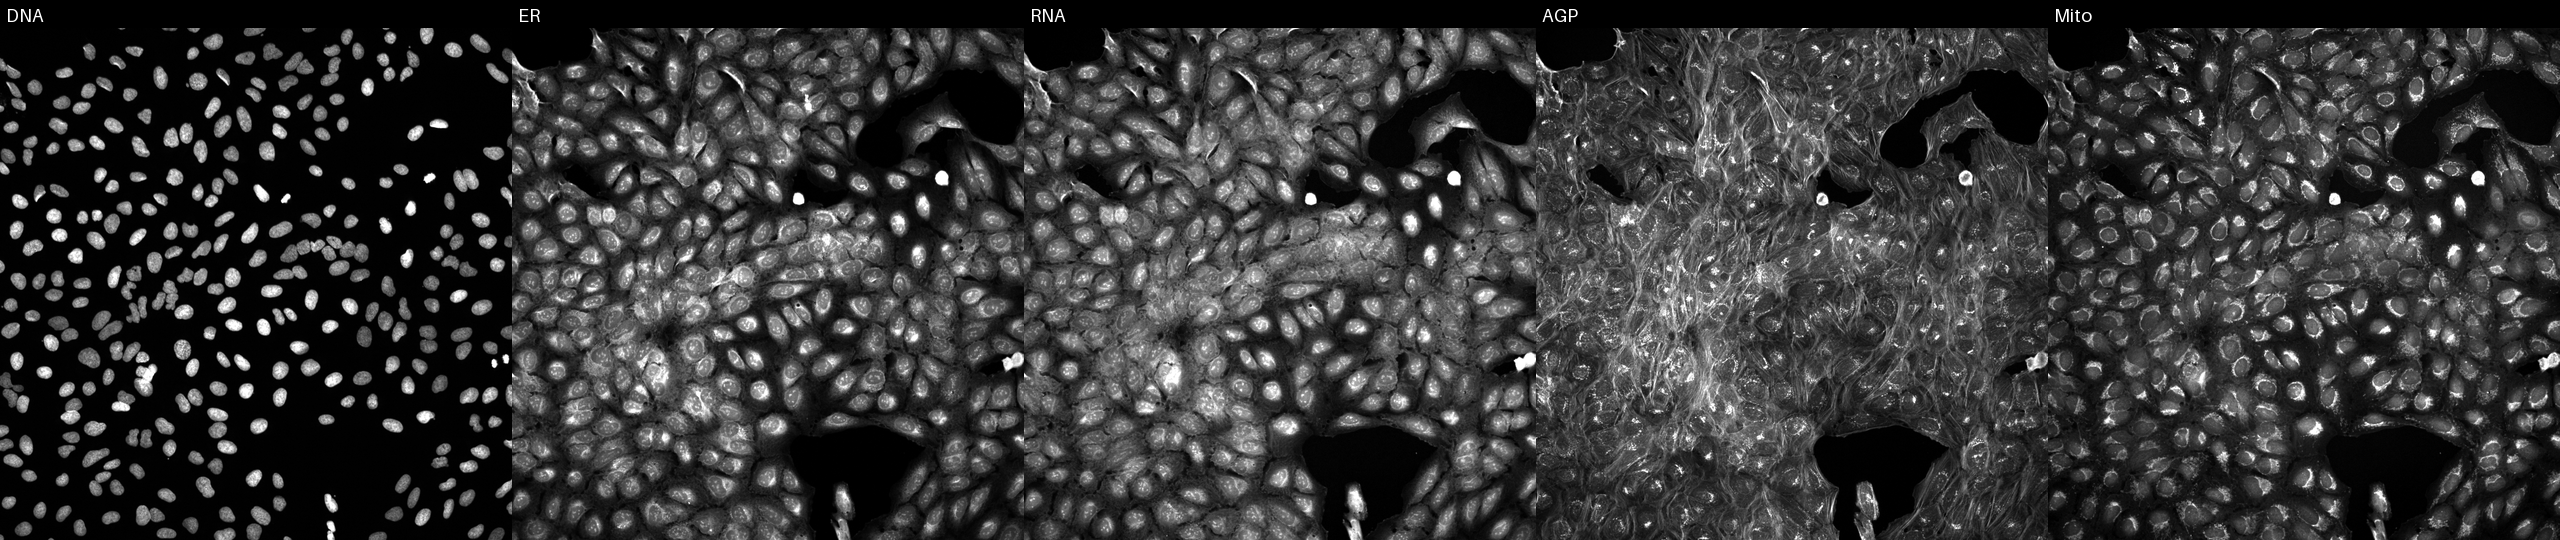
Five-channel Cell Painting image of U2OS cells treated with a small-molecule compound (InChIKey OJLOPKGSLYJEMD-UHFFFAOYSA-N). Panels show, left to right, DNA (nuclei); ER (endoplasmic reticulum); RNA (nucleoli and cytoplasmic RNA); AGP (actin cytoskeleton, Golgi, and plasma membrane); Mito (mitochondria). Source 5, plate ACPJUM012, well E09.